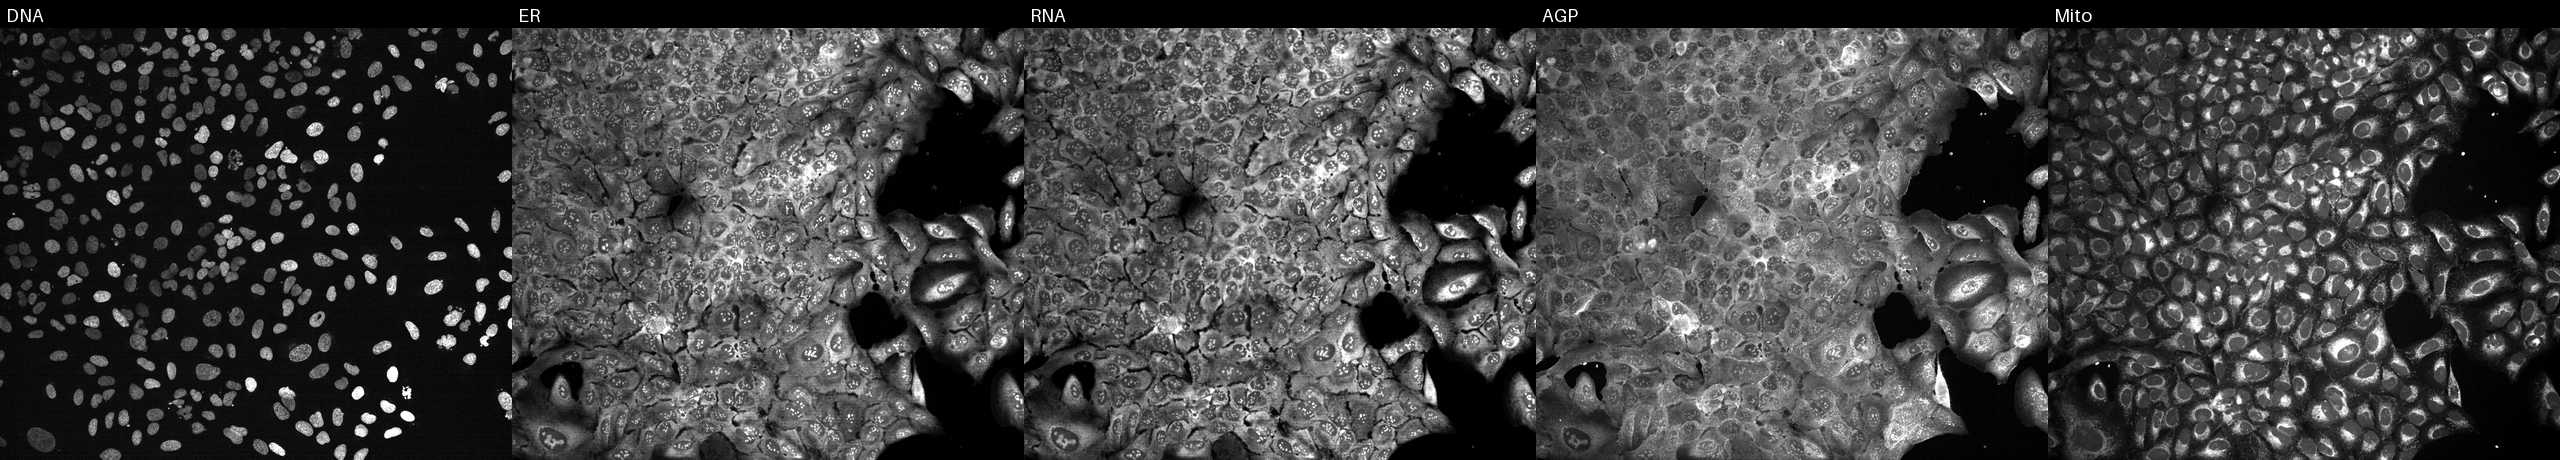
U2OS cells, Cell Painting assay, CRISPR-edited to disrupt GC. Channels (left→right): DNA, ER, RNA, AGP, and Mito. Each panel is percentile-stretched 16-bit fluorescence. Source 13, plate CP-CC9-R4-03, well C10.